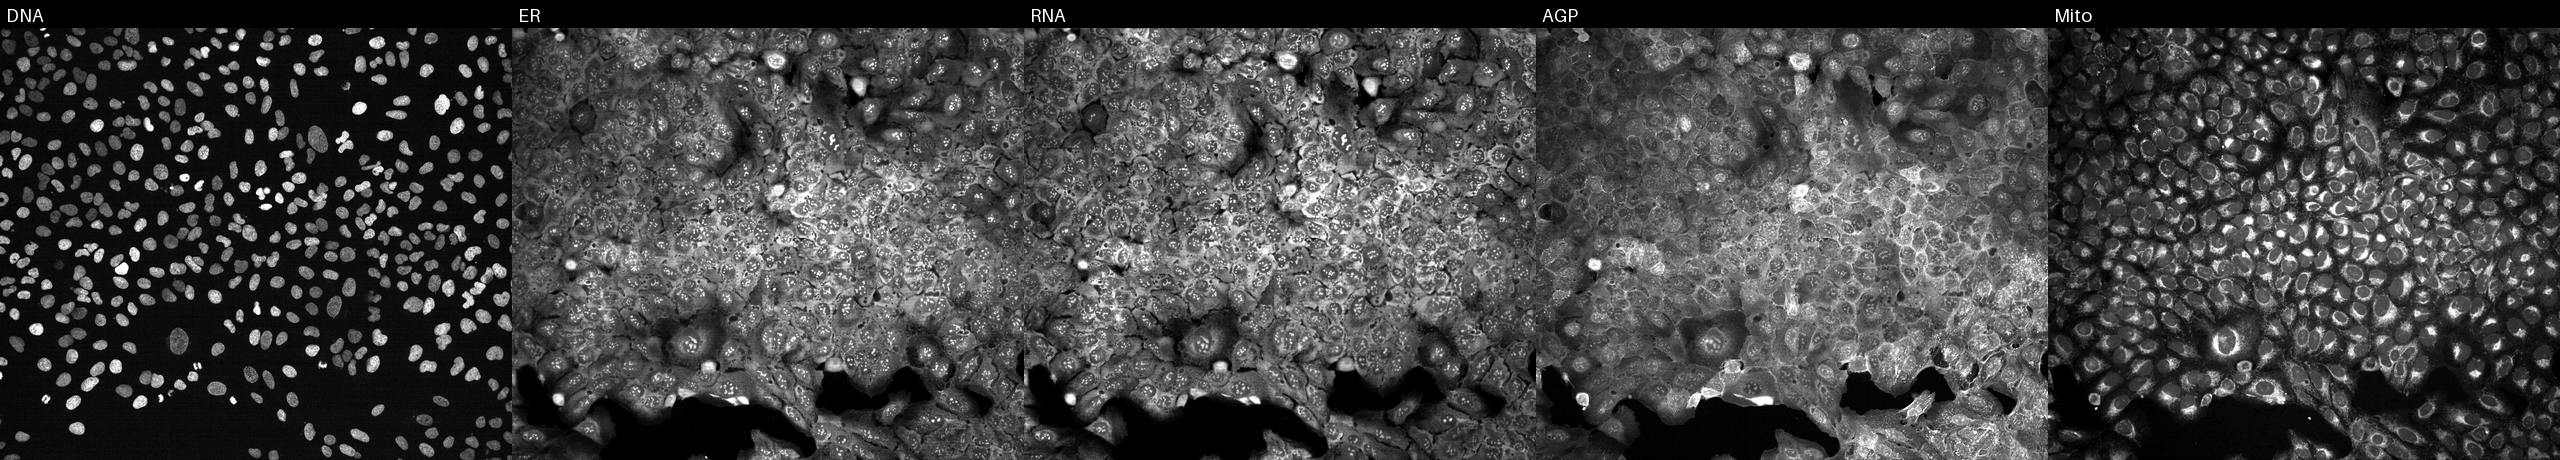
JUMP Cell Painting — CRISPR plate. U2OS cells following CRISPR knockout of FKBP15. From left to right: Hoechst 33342, concanavalin A, SYTO 14, phalloidin and WGA, MitoTracker. Source 13, plate CP-CC9-R4-04, well A22.